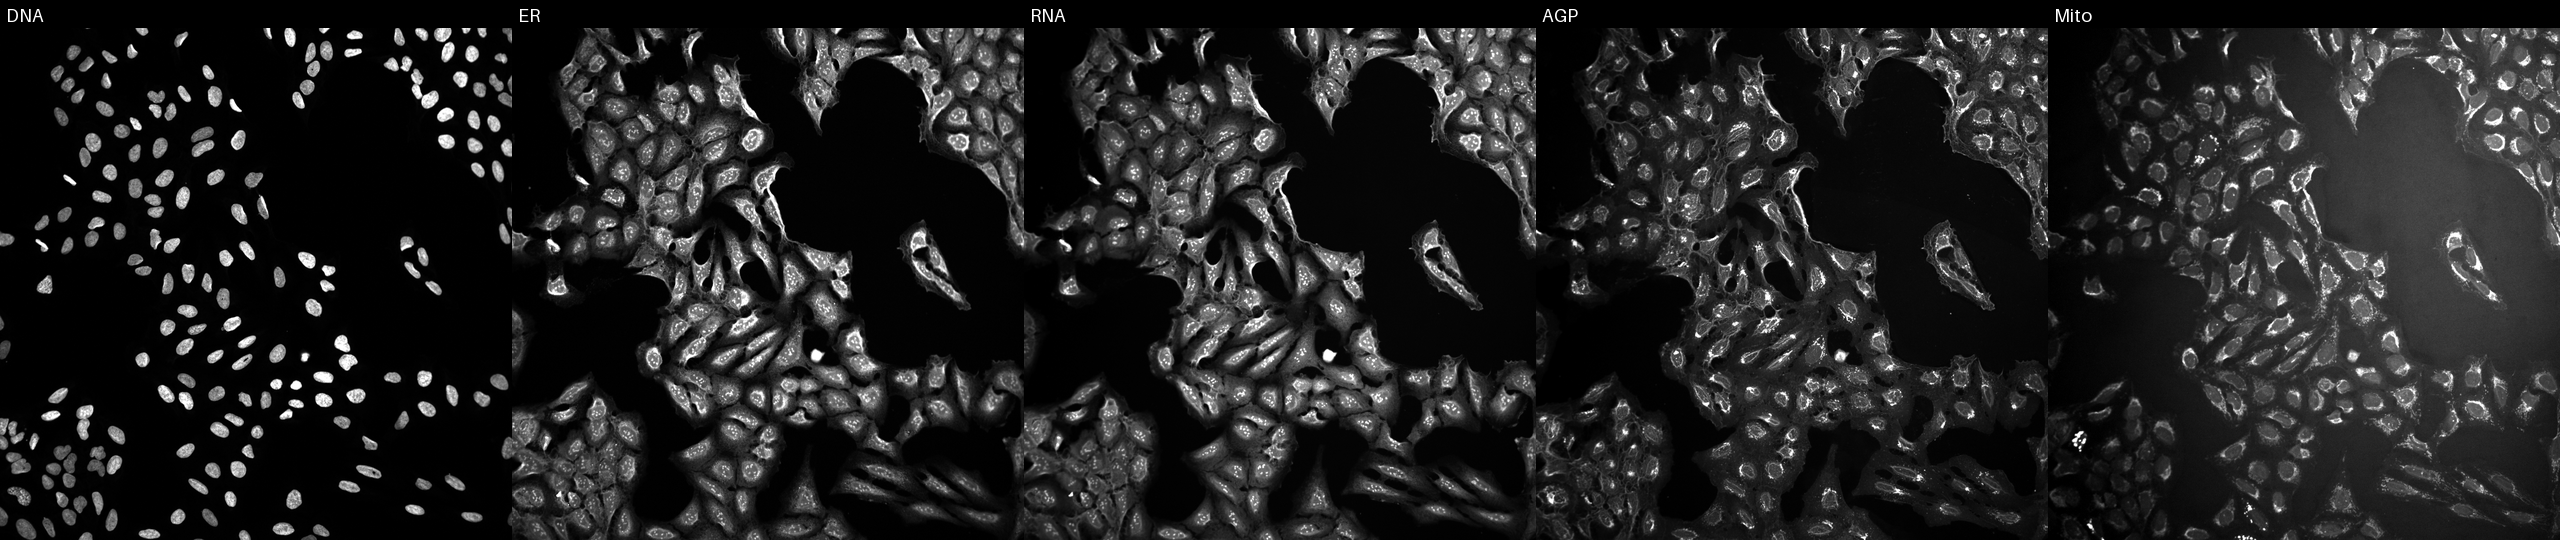
Five-channel Cell Painting image of U2OS cells perturbed with a small-molecule compound (InChIKey IYAYHZZWYNXHEQ-UHFFFAOYSA-N) (JUMP id JCP2022_038096). From left to right: DNA, ER, RNA, AGP, and Mito.